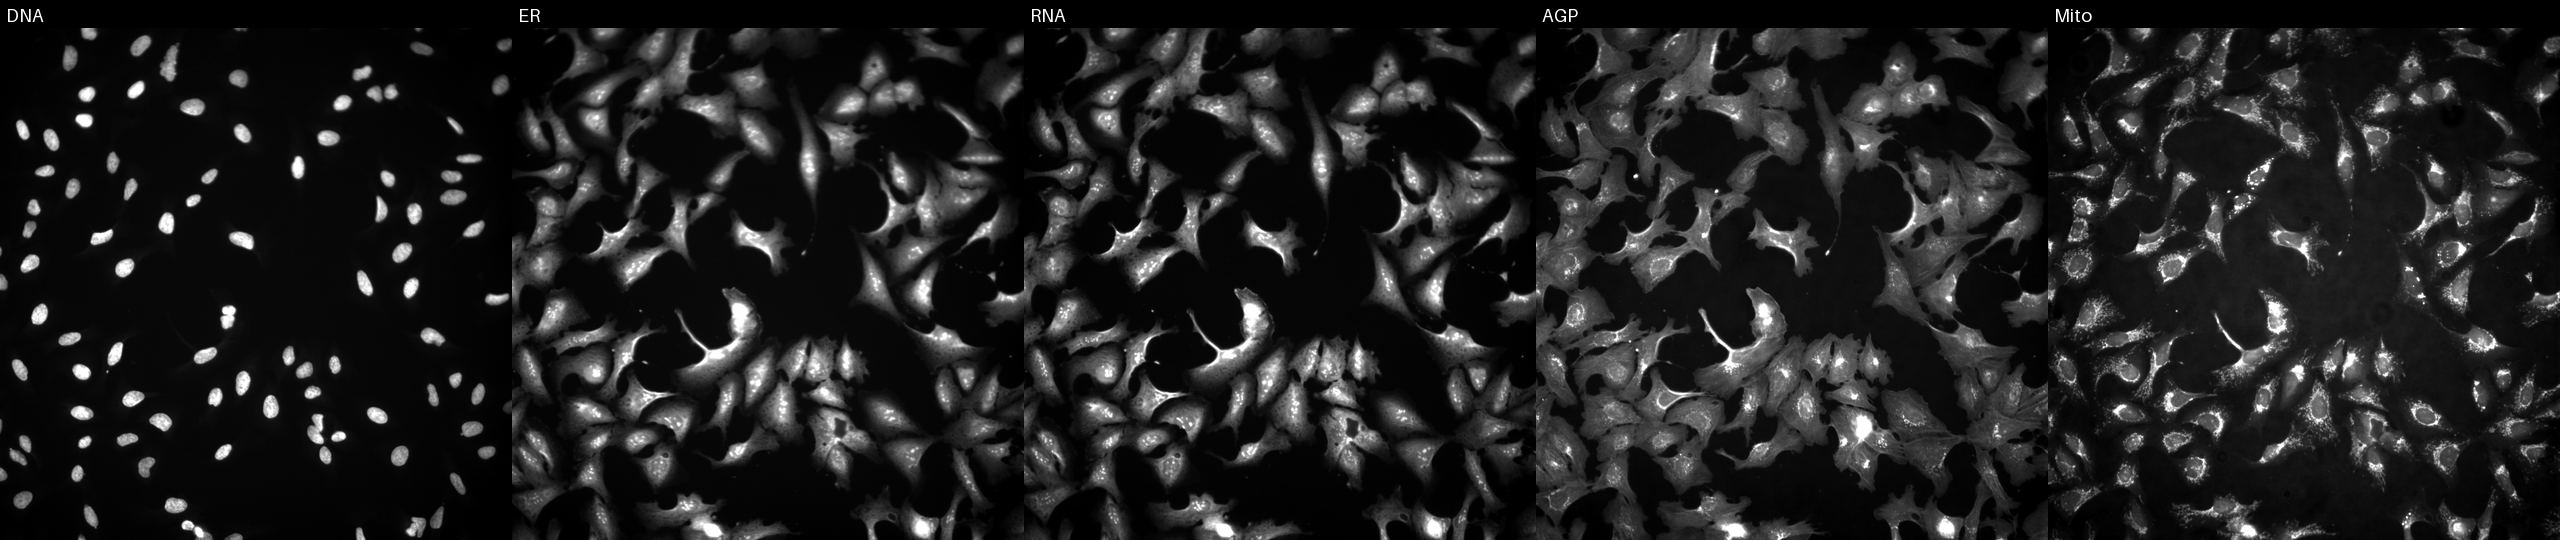
Five-channel Cell Painting image of U2OS cells with CDKN2A overexpressed (ORF). The five panels, left to right, show DNA, ER, RNA, AGP, and Mito. Source 4, plate BR00117035, well C11.